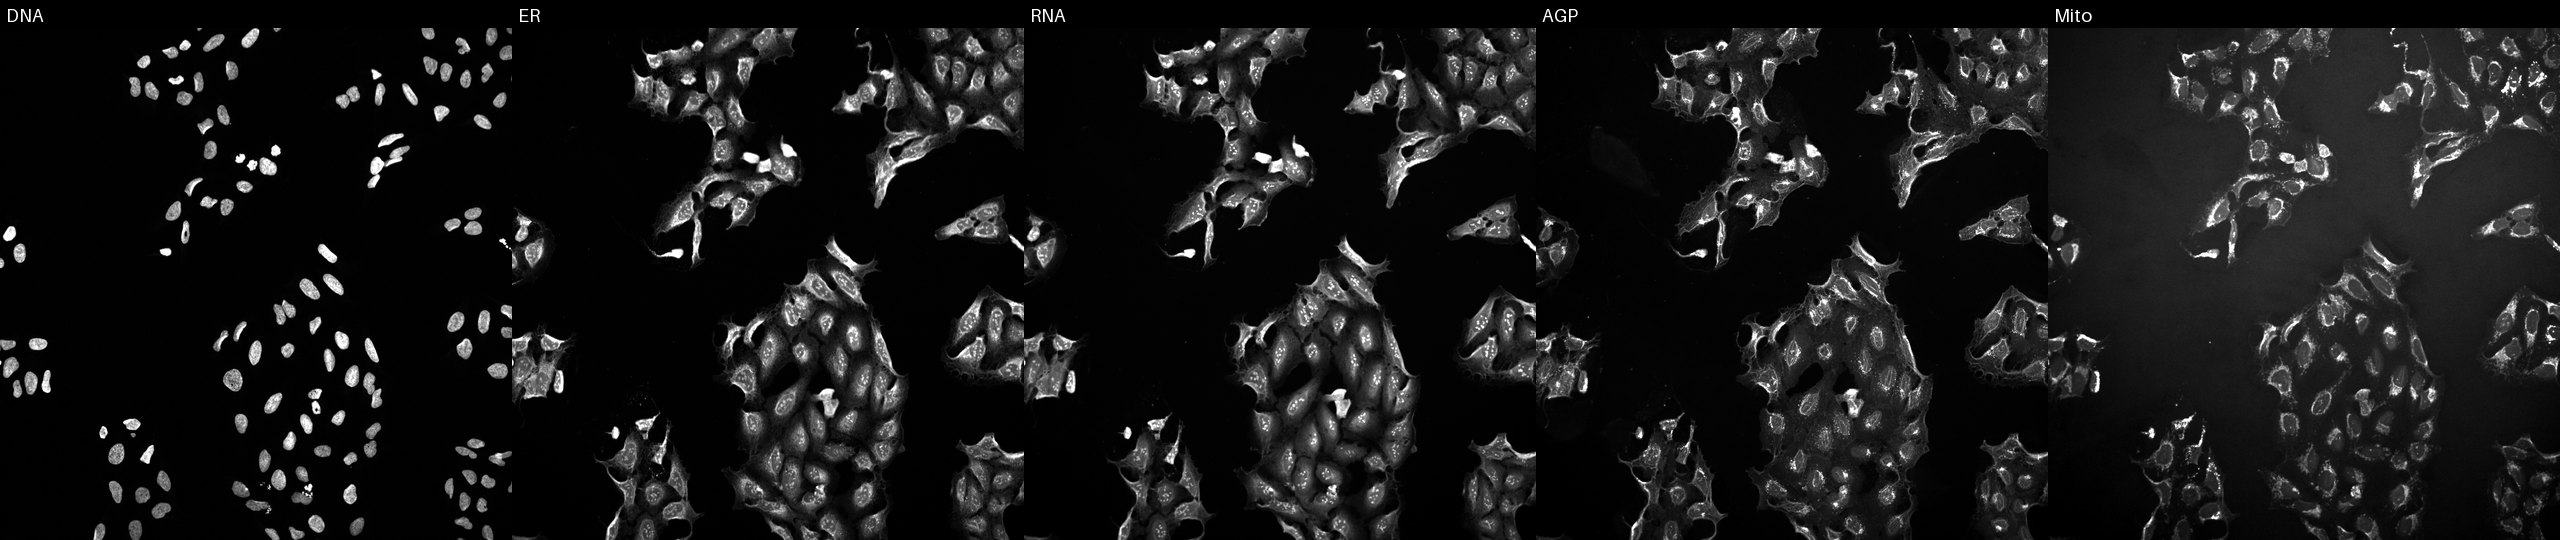
Five-channel Cell Painting image of U2OS cells treated with a small-molecule compound [SMILES: O=Nc1c(O)[nH]c2c(Cl)c(Cl)ccc12] (JUMP id JCP2022_079617). Panels show, left to right, DNA (nuclei); ER (endoplasmic reticulum); RNA (nucleoli and cytoplasmic RNA); AGP (actin cytoskeleton, Golgi, and plasma membrane); Mito (mitochondria).